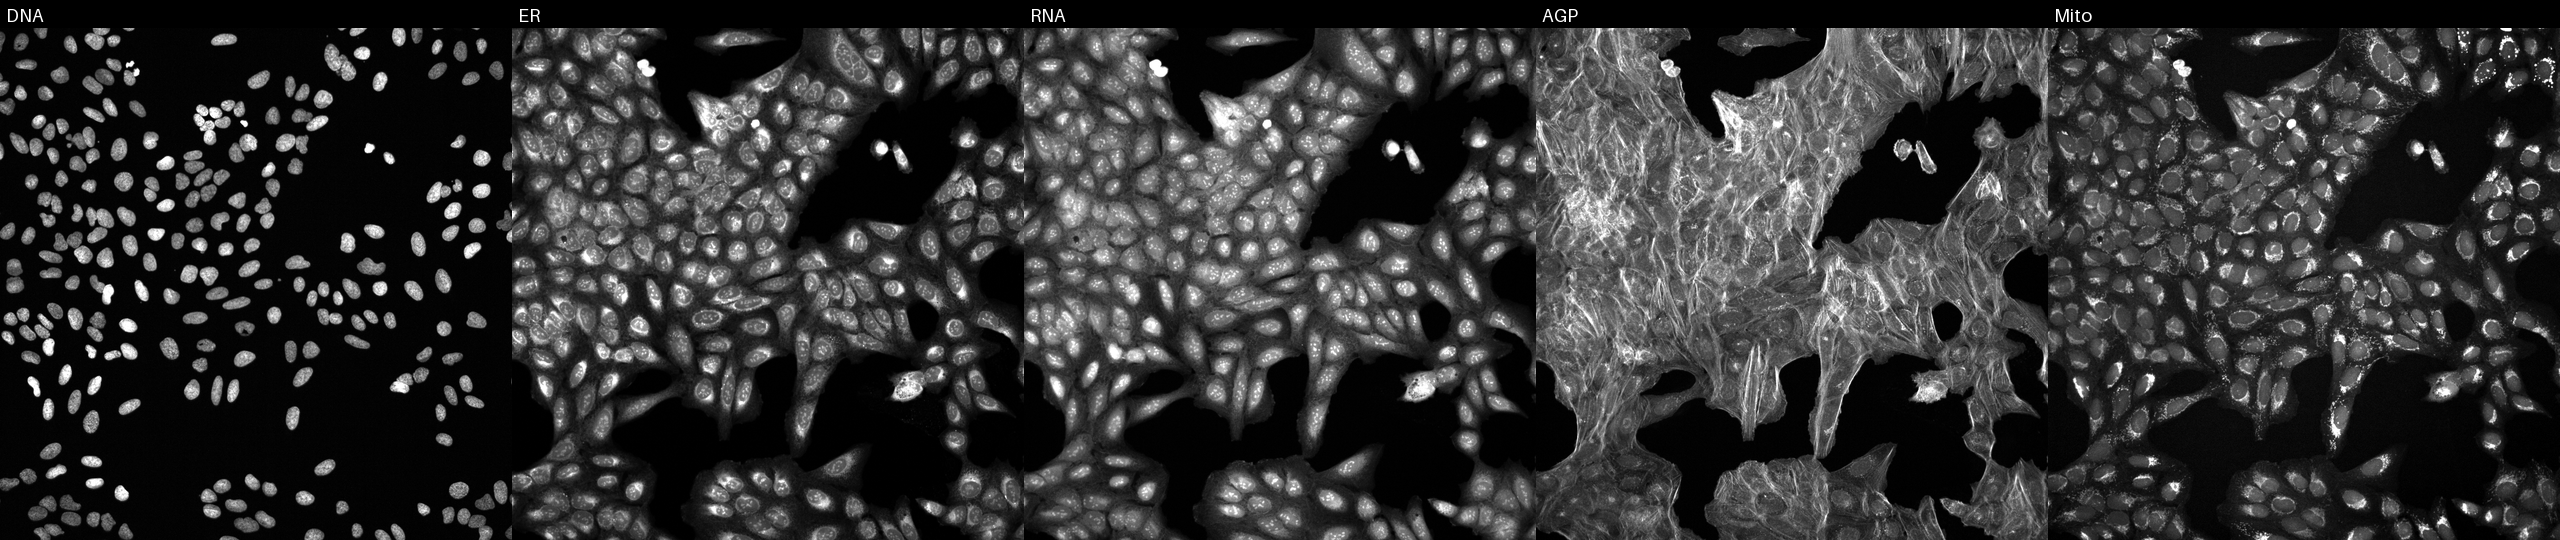
Five-channel Cell Painting image of U2OS cells perturbed with a small-molecule compound (InChIKey NRVZYCPJBQRQJS-UHFFFAOYSA-N) (JUMP id JCP2022_060951). From left to right: DNA, ER, RNA, AGP, and Mito.